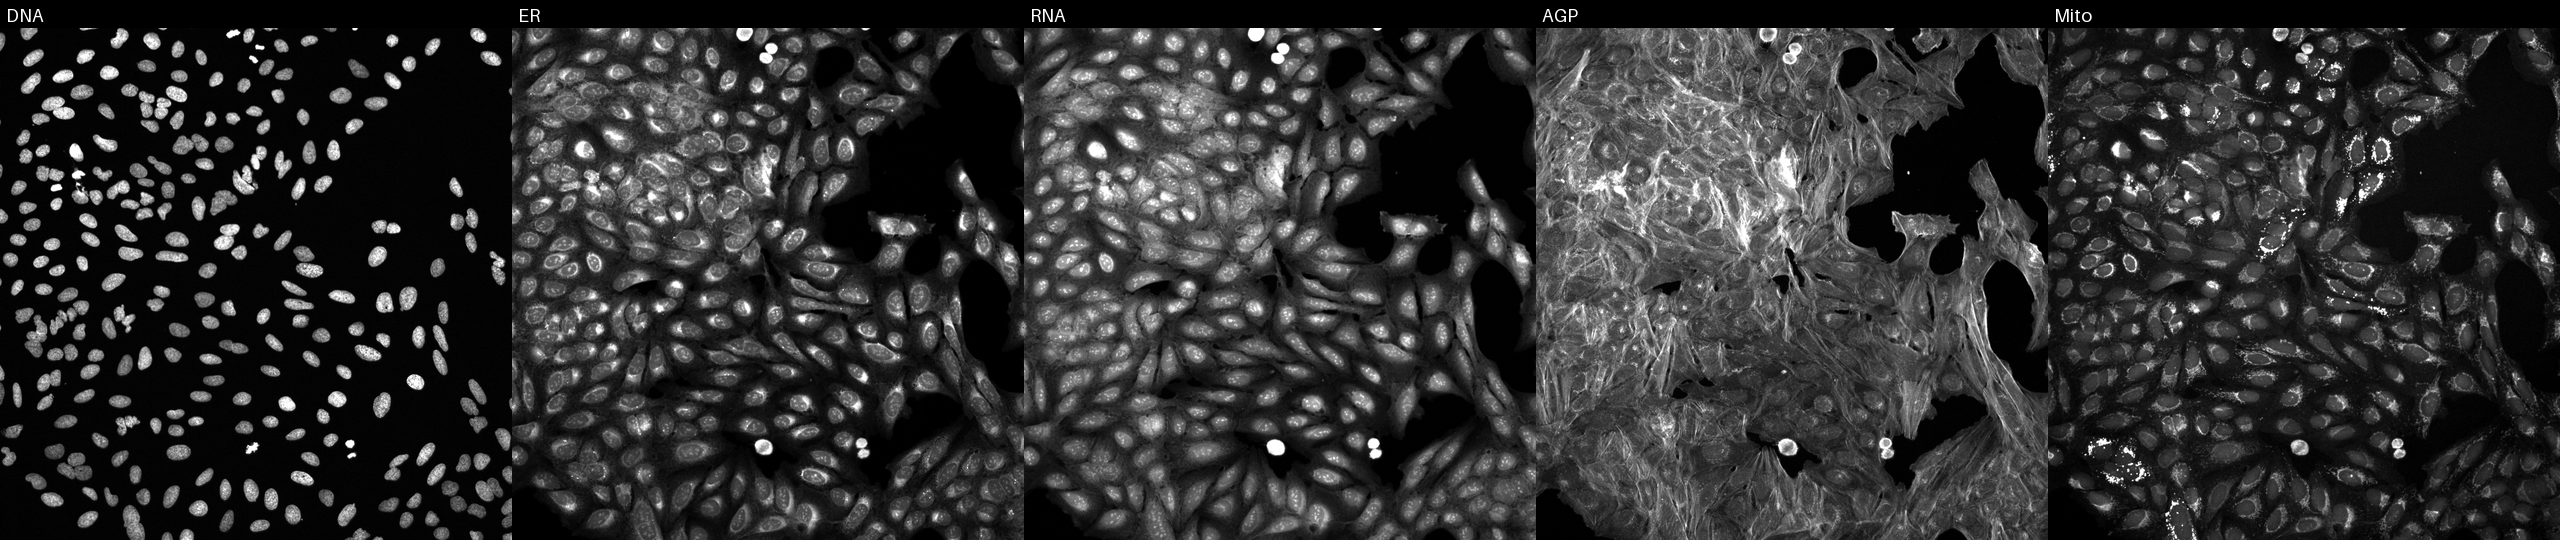
High-content fluorescence microscopy (Cell Painting). Cell line: U2OS. Perturbation: treated with a small-molecule compound (InChIKey VRNHPPNGOGMCAO-UHFFFAOYSA-N). The five panels, left to right, show DNA, ER, RNA, AGP, and Mito. Source 6, plate 110000293083, well K20.